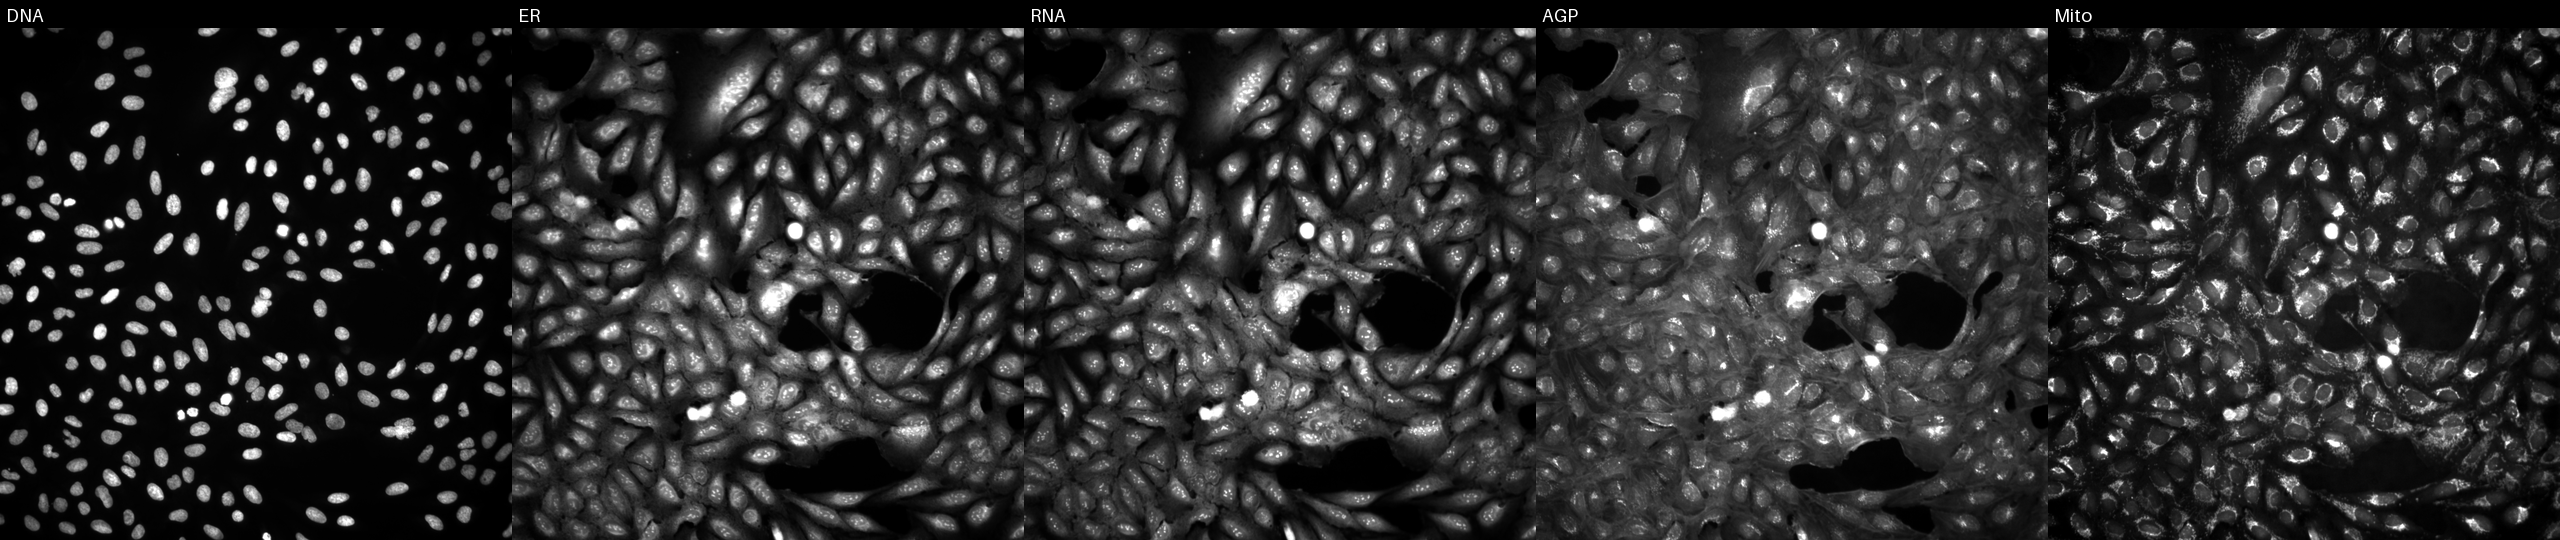
U2OS cells, Cell Painting assay, in an empty control well (no perturbation) (JUMP id JCP2022_999999). Channels (left→right): DNA (nuclei); ER (endoplasmic reticulum); RNA (nucleoli and cytoplasmic RNA); AGP (actin cytoskeleton, Golgi, and plasma membrane); Mito (mitochondria). Each panel is percentile-stretched 16-bit fluorescence. Source 4, plate BR00124793, well I04.